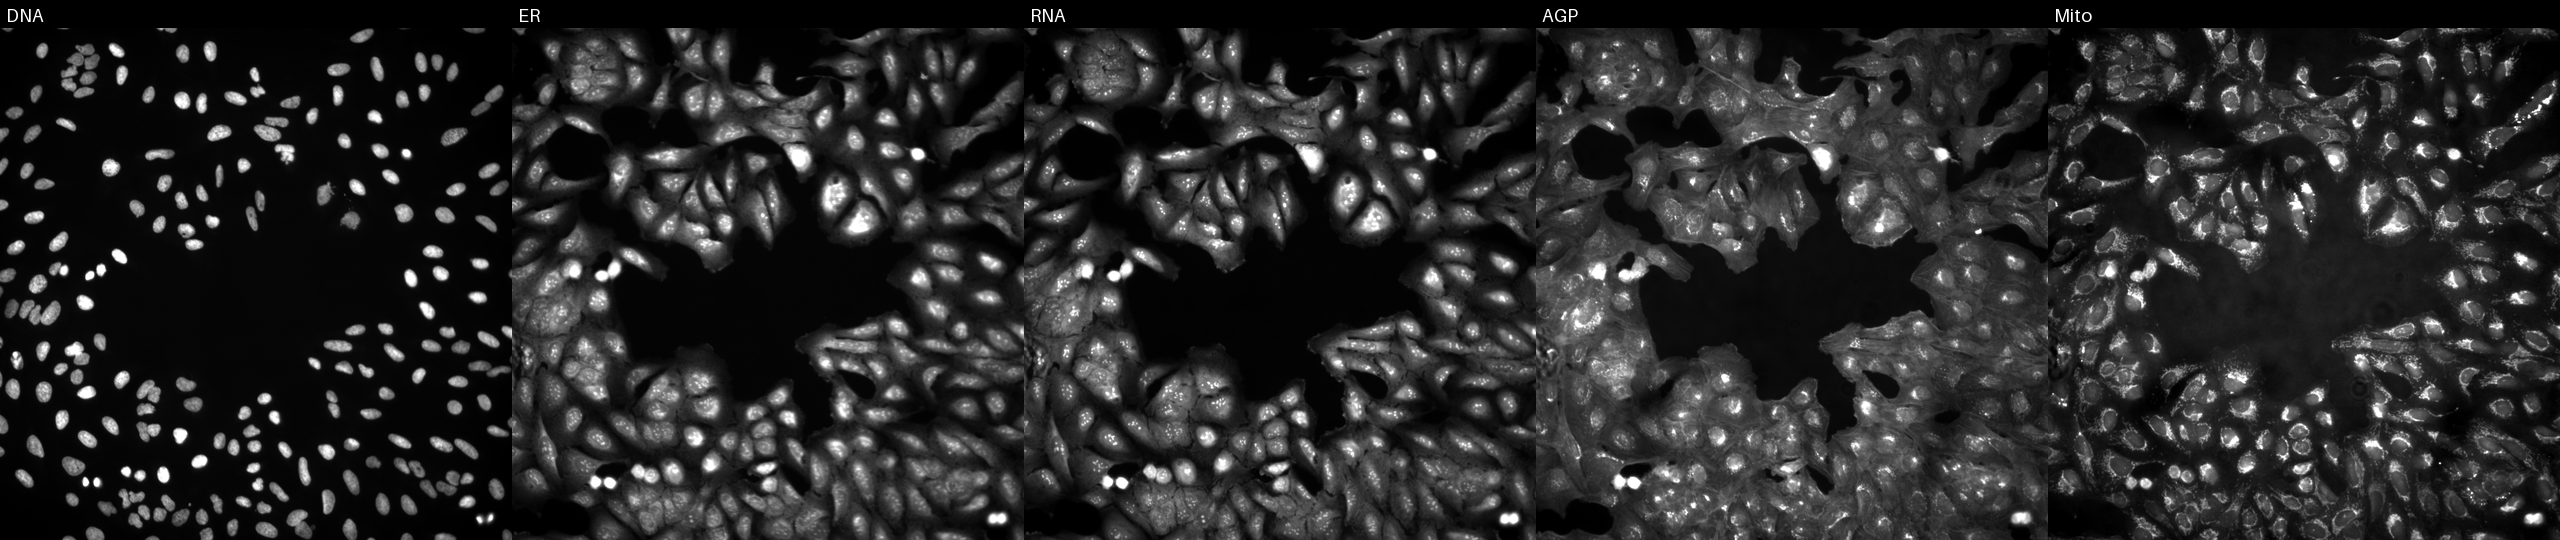
This image strip shows the five Cell Painting channels for a single field of U2OS cells in an empty control well (no perturbation). The five panels, left to right, show DNA, ER, RNA, AGP, and Mito.